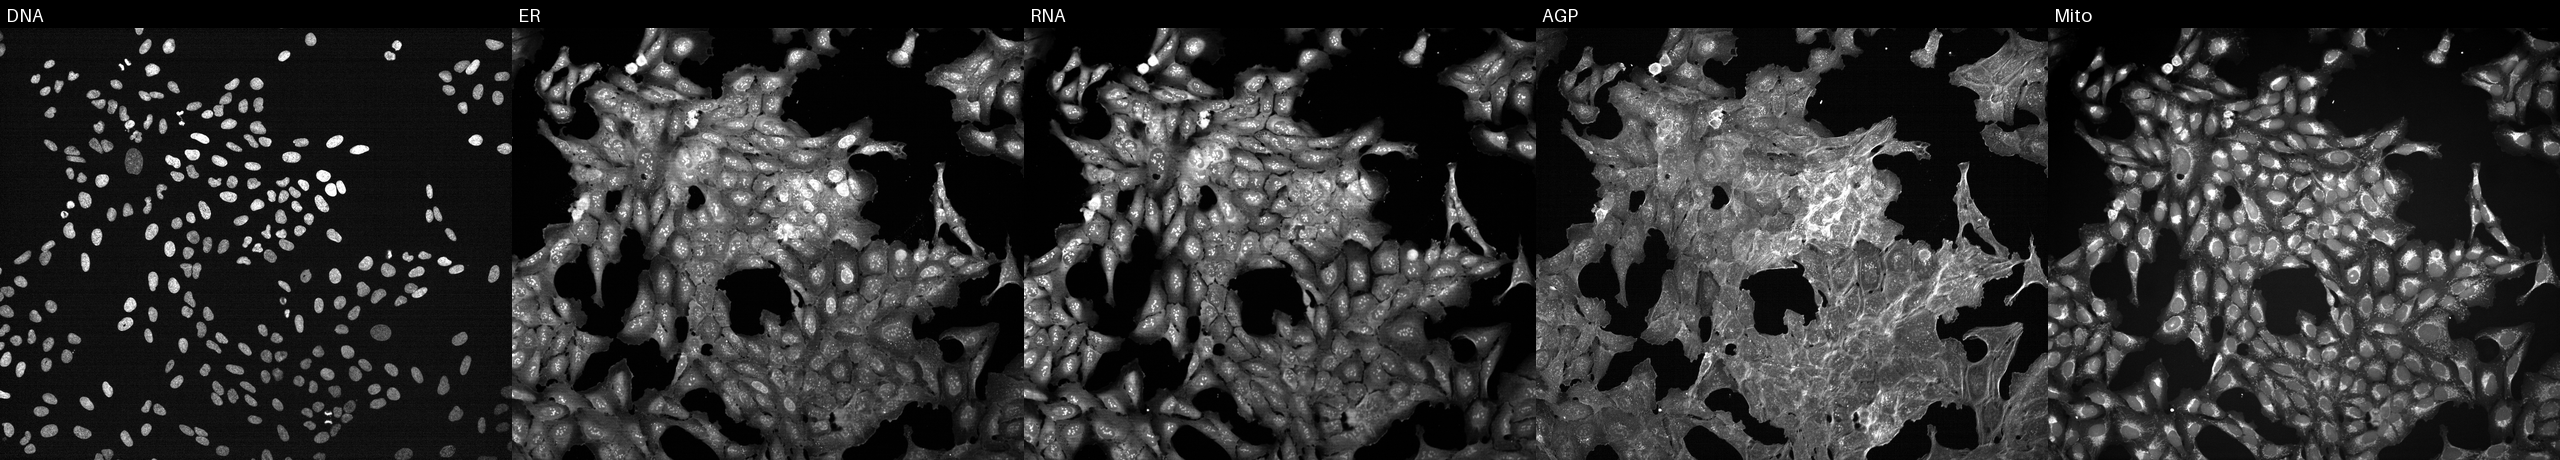
This image strip shows the five Cell Painting channels for a single field of U2OS cells exposed to a small-molecule compound (InChIKey KJFMBFZCATUALV-UHFFFAOYSA-N). From left to right: DNA (nuclei); ER (endoplasmic reticulum); RNA (nucleoli and cytoplasmic RNA); AGP (actin cytoskeleton, Golgi, and plasma membrane); Mito (mitochondria).